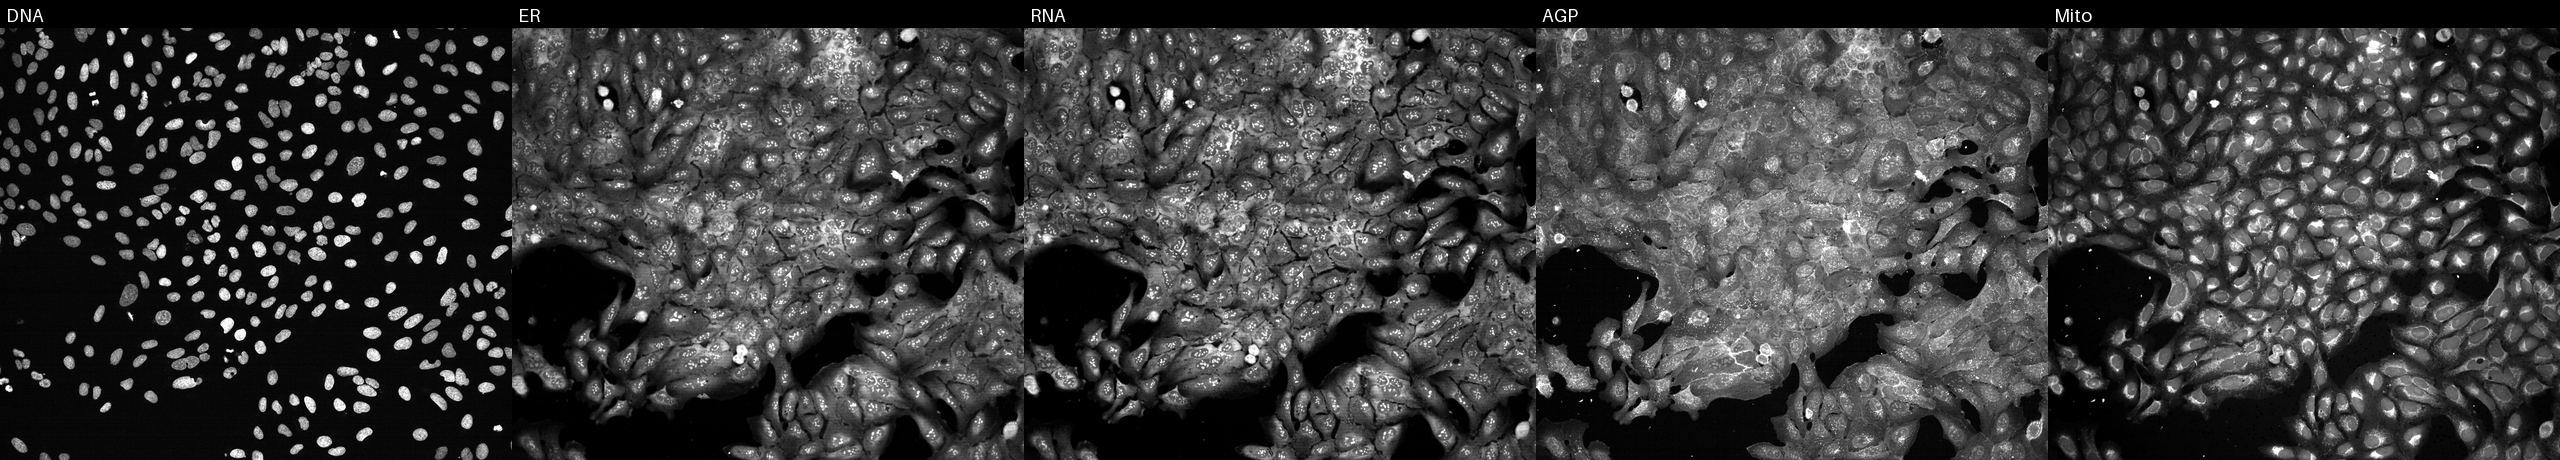
JUMP Cell Painting — CRISPR plate. U2OS cells following CRISPR knockout of FGF11. Panels show, left to right, DNA, ER, RNA, AGP, and Mito.